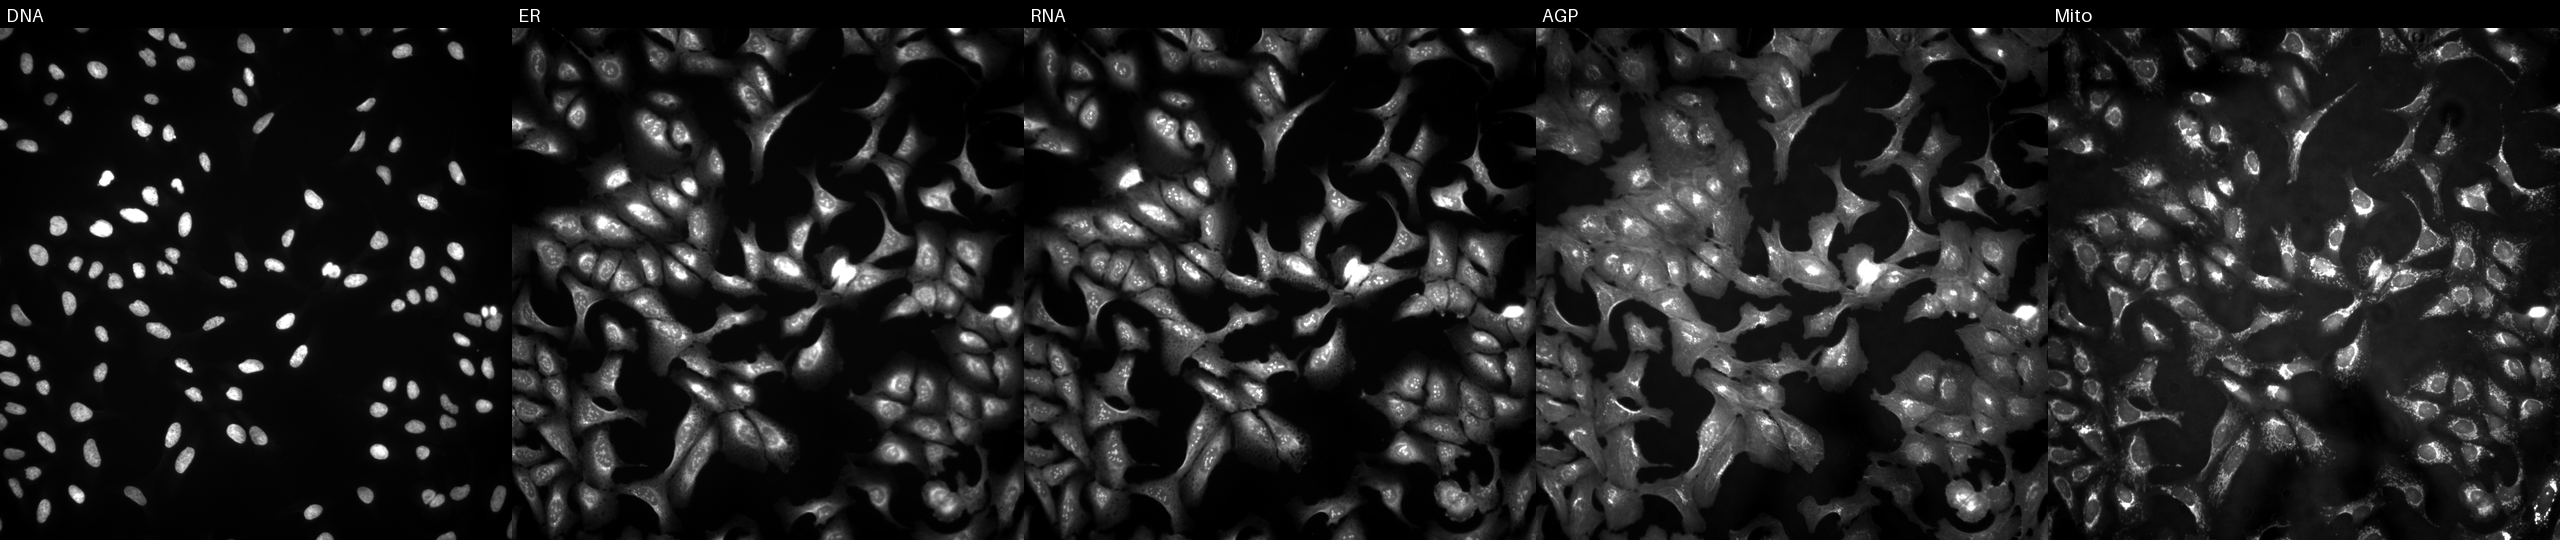
High-content fluorescence microscopy (Cell Painting). Cell line: U2OS. Perturbation: with GFPT2 overexpressed (ORF). Panels show, left to right, DNA, ER, RNA, AGP, and Mito. Source 4, plate BR00121543, well K20.